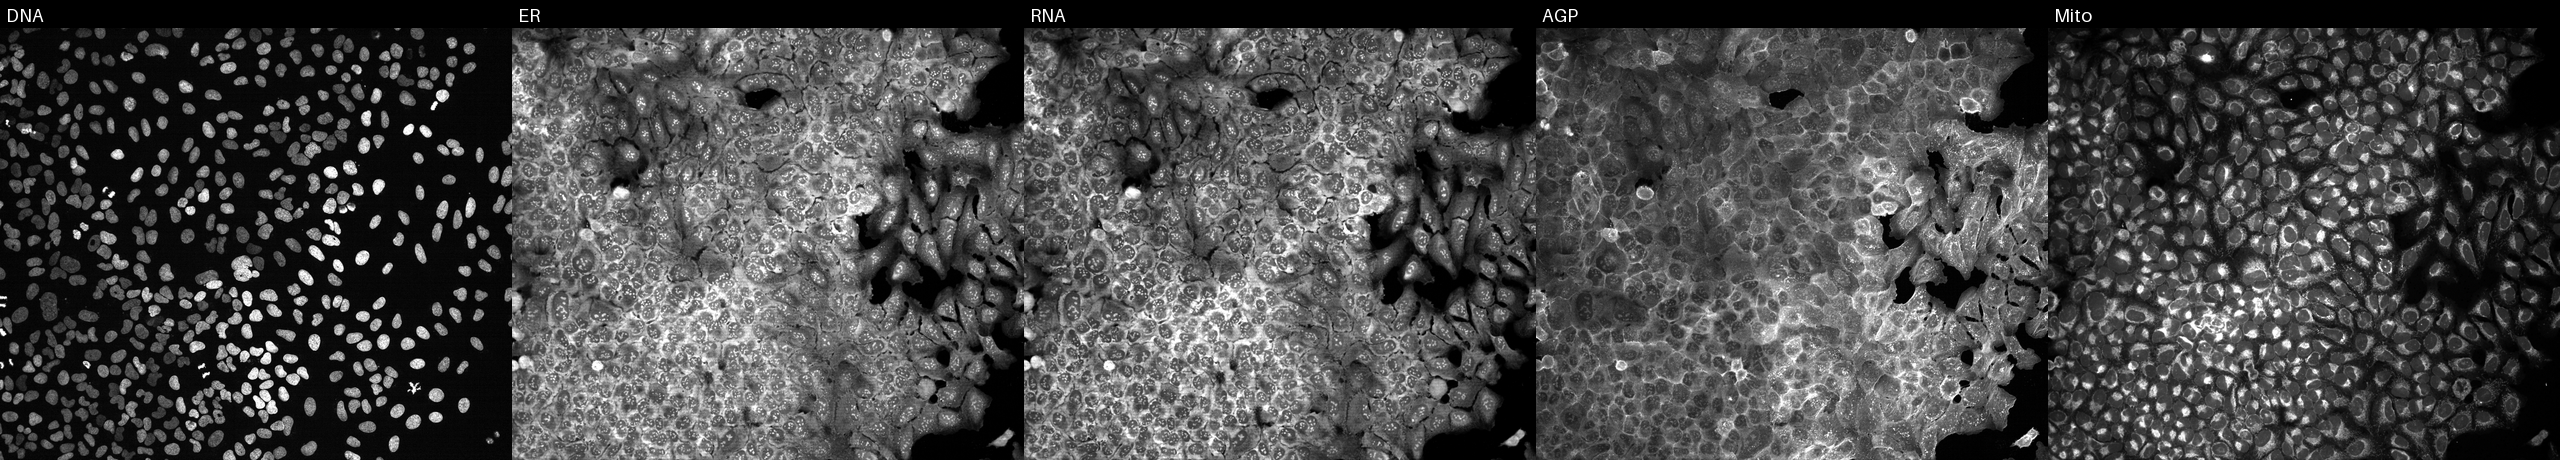
High-content fluorescence microscopy (Cell Painting). Cell line: U2OS. Perturbation: with a non-targeting CRISPR guide (negative control) (JUMP id JCP2022_800002). The five panels, left to right, show DNA, ER, RNA, AGP, and Mito.